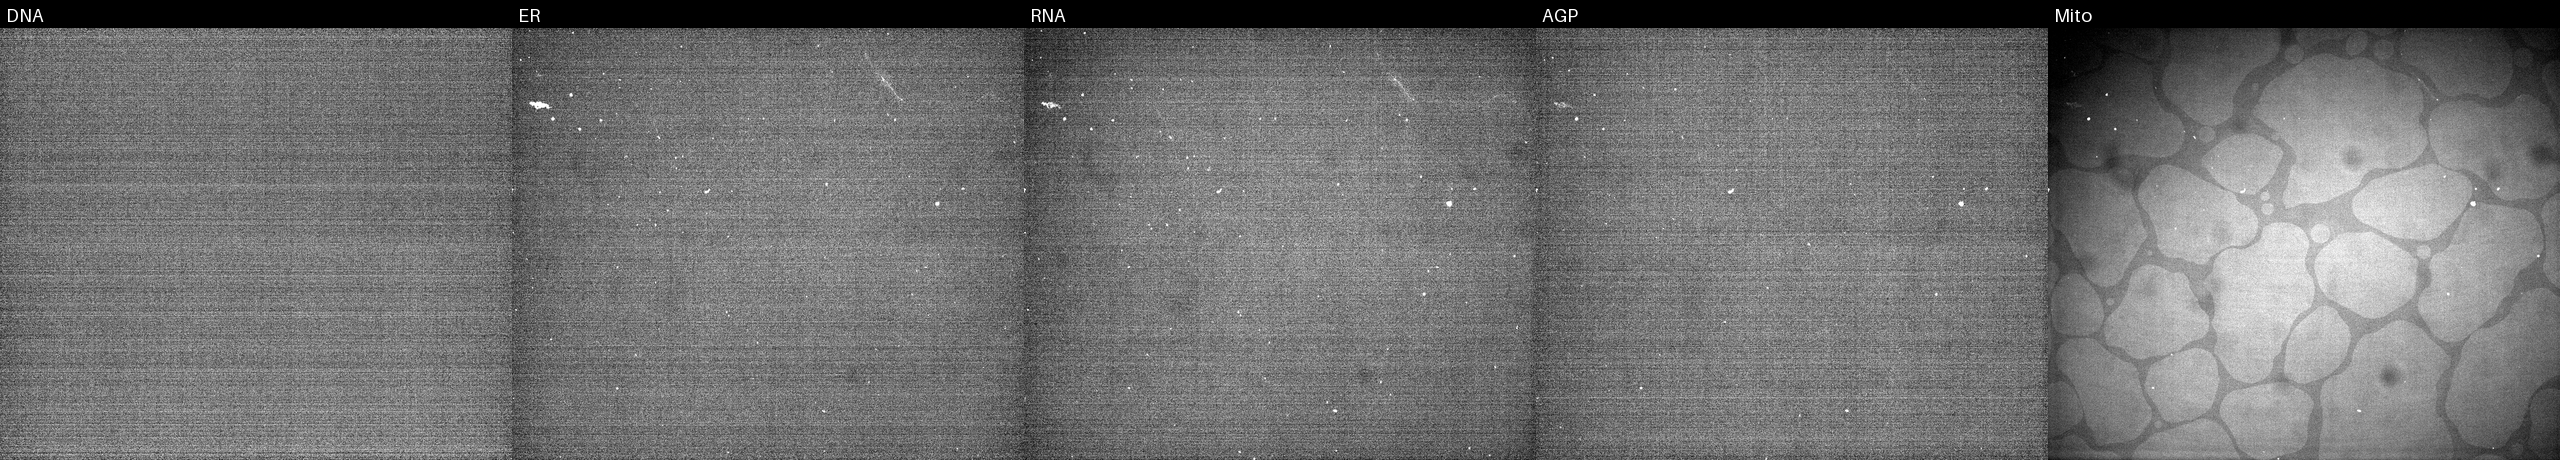
High-content fluorescence microscopy (Cell Painting). Cell line: U2OS. Perturbation: perturbed with a small-molecule compound. From left to right: DNA, ER, RNA, AGP, and Mito. Source 7, plate CP3-SC1-25, well O17.